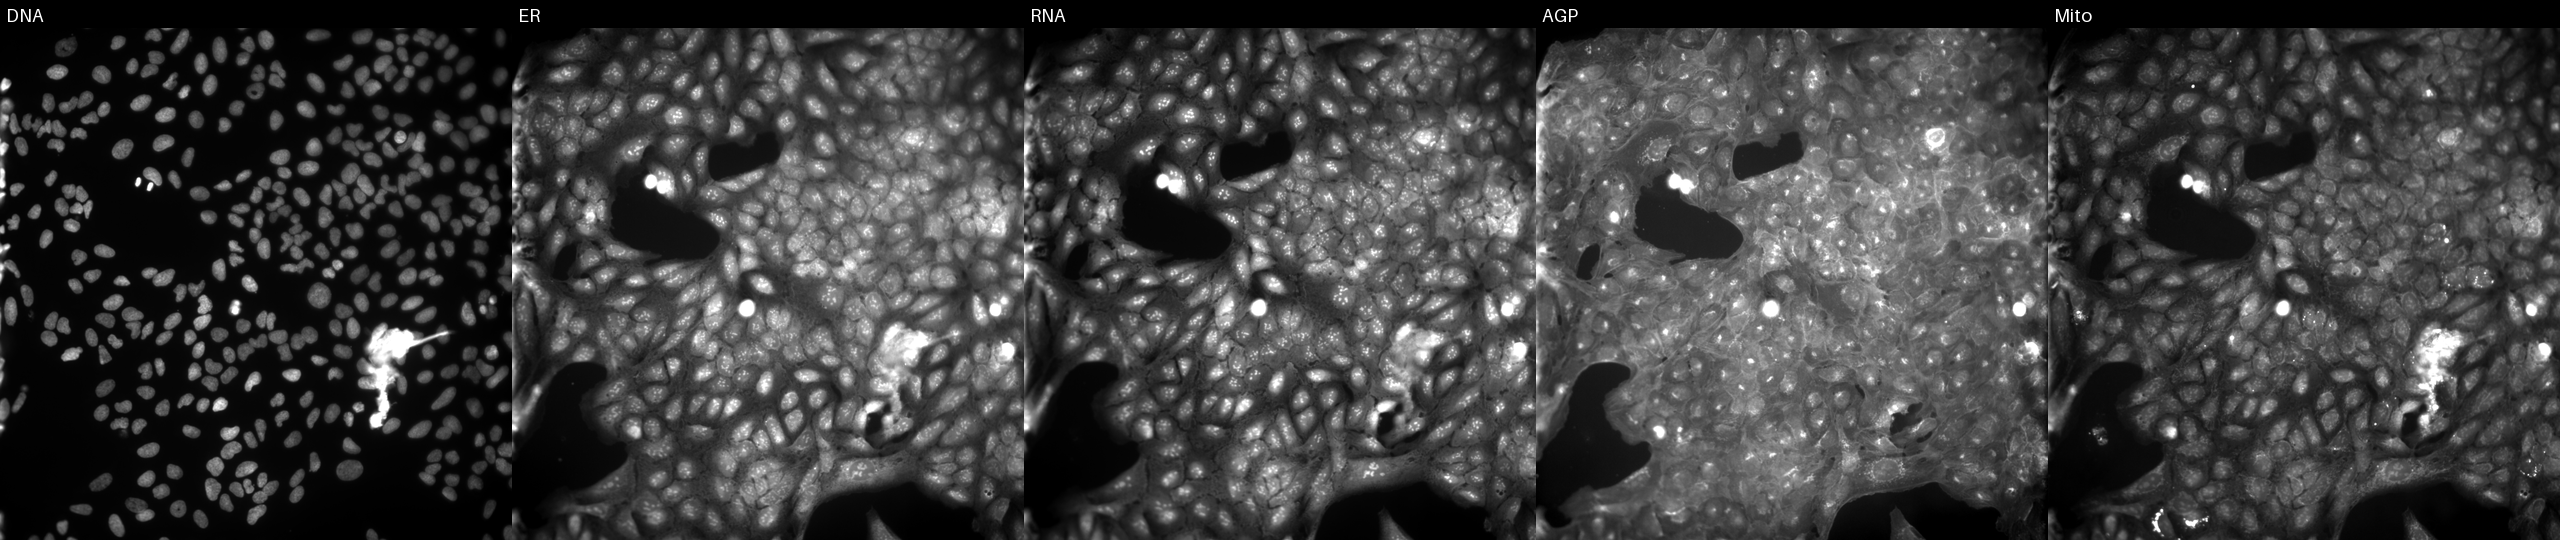
High-content fluorescence microscopy (Cell Painting). Cell line: U2OS. Perturbation: treated with DMSO vehicle only (negative control). From left to right: DNA (nuclei); ER (endoplasmic reticulum); RNA (nucleoli and cytoplasmic RNA); AGP (actin cytoskeleton, Golgi, and plasma membrane); Mito (mitochondria). Source 9, plate GR00003381, well Y02.